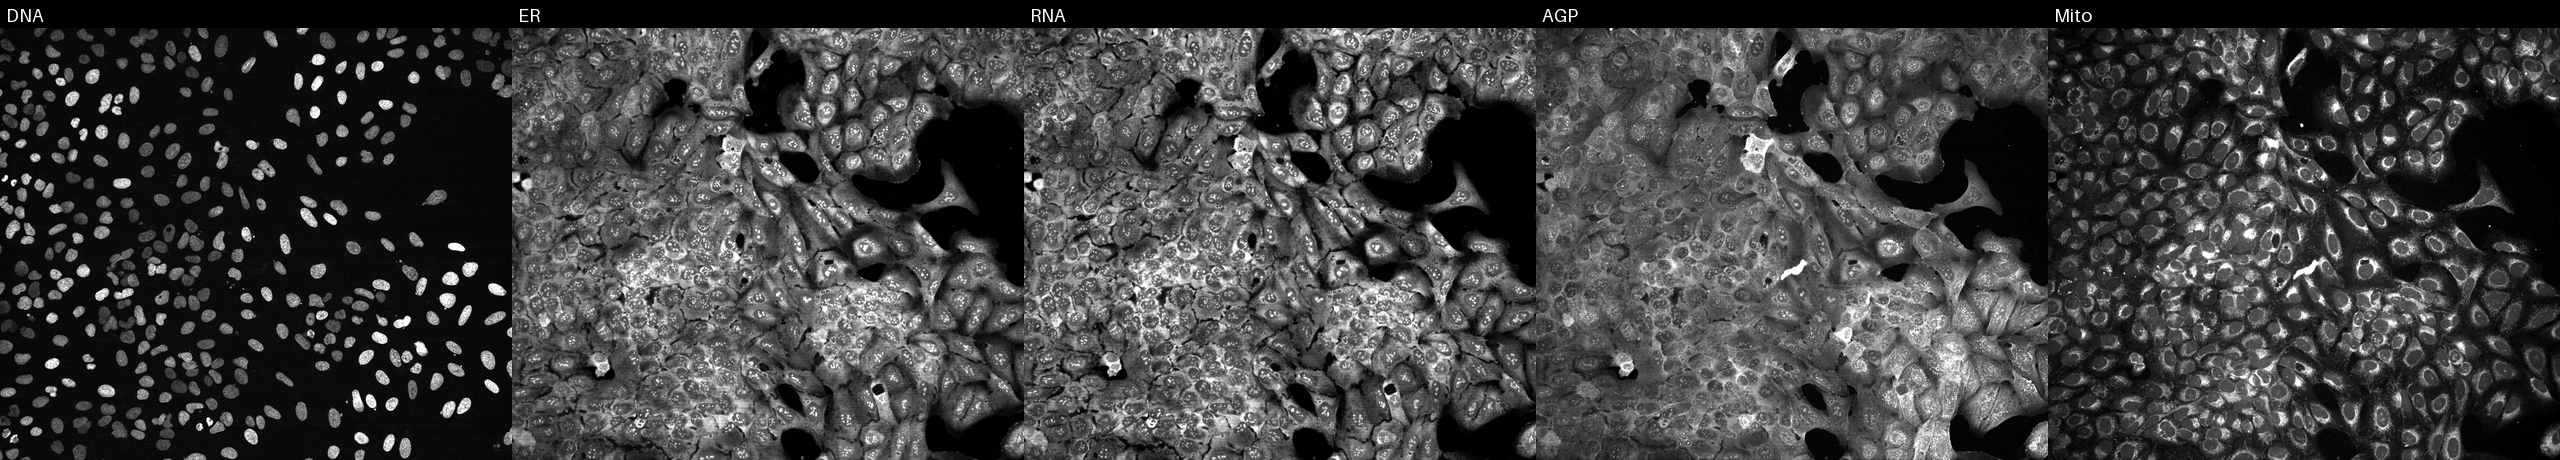
High-content fluorescence microscopy (Cell Painting). Cell line: U2OS. Perturbation: with LYPLA2 knocked out by CRISPR (JUMP id JCP2022_803934). The five panels, left to right, show Hoechst 33342, concanavalin A, SYTO 14, phalloidin and WGA, MitoTracker.